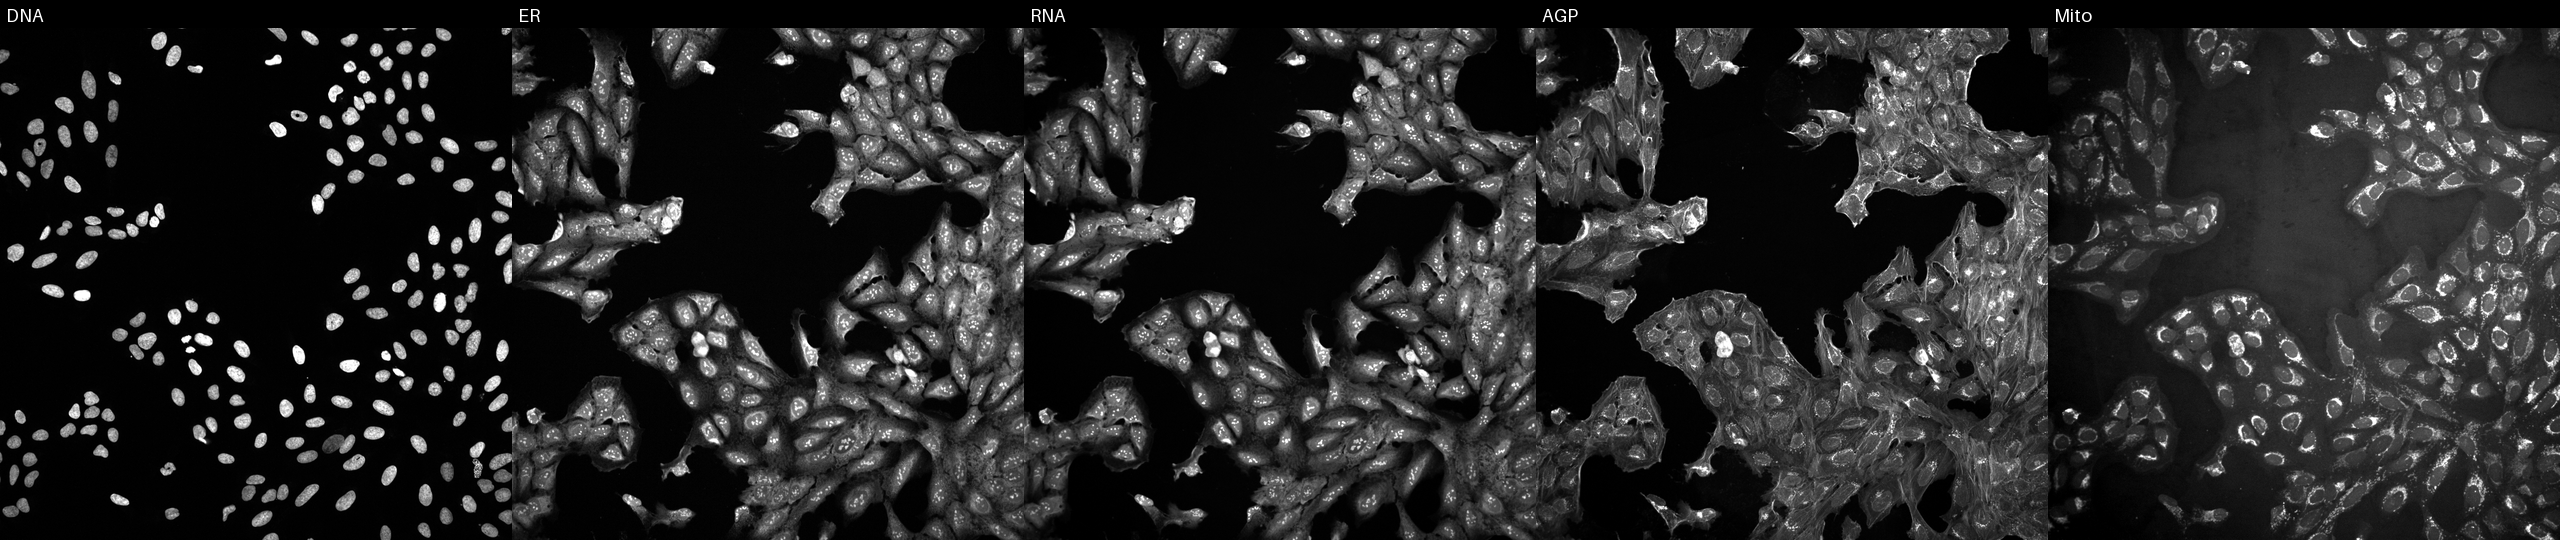
High-content fluorescence microscopy (Cell Painting). Cell line: U2OS. Perturbation: treated with DMSO vehicle only (negative control) (JUMP id JCP2022_033924). The five panels, left to right, show Hoechst 33342, concanavalin A, SYTO 14, phalloidin and WGA, MitoTracker. Source 10, plate Dest210531-152149, well L02.